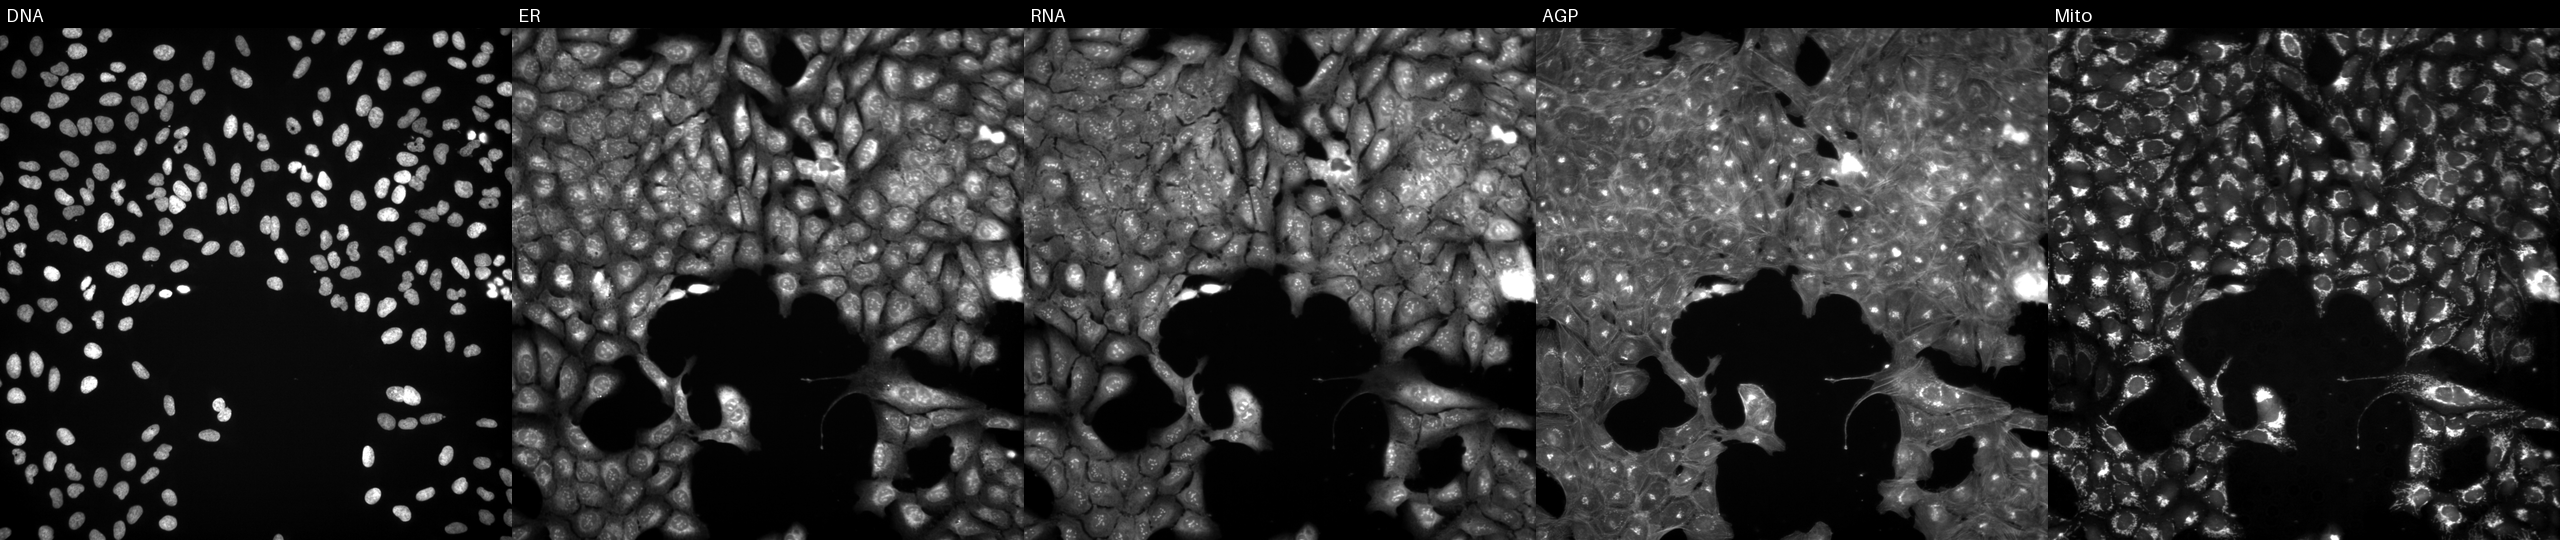
U2OS cells, Cell Painting assay, treated with a small-molecule compound (InChIKey FVLQBRCDVKIBAQ-UHFFFAOYSA-N) (JUMP id JCP2022_023230). The five panels, left to right, show DNA, ER, RNA, AGP, and Mito. Each panel is percentile-stretched 16-bit fluorescence. Source 3, plate BR5867a3, well G21.